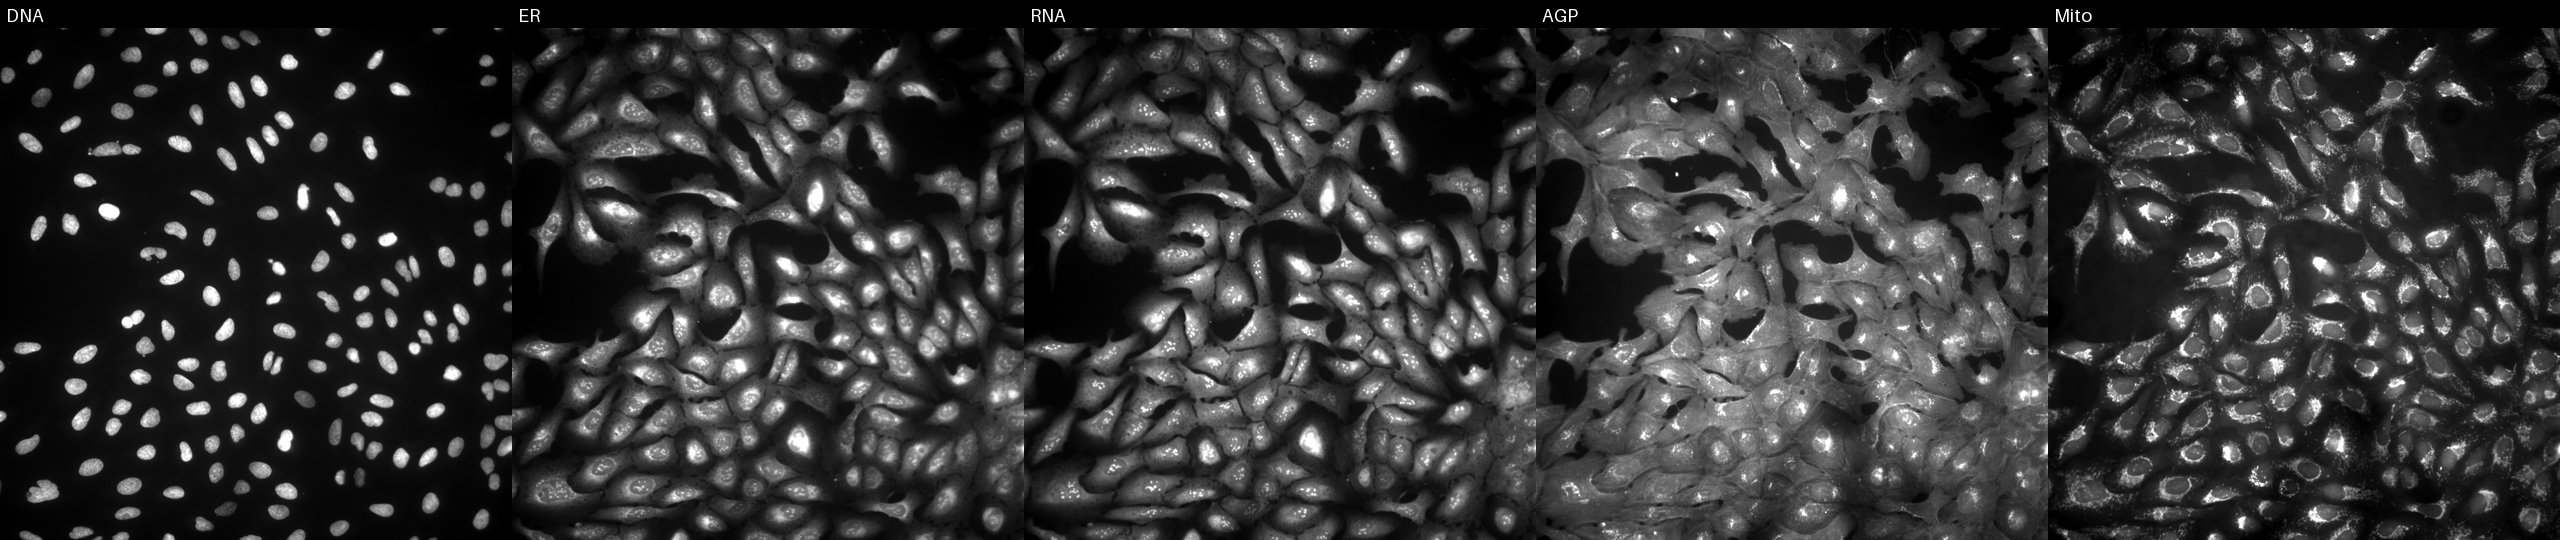
Five-channel Cell Painting image of U2OS cells overexpressing CATSPERD via ORF transduction. Channels (left→right): DNA (nuclei); ER (endoplasmic reticulum); RNA (nucleoli and cytoplasmic RNA); AGP (actin cytoskeleton, Golgi, and plasma membrane); Mito (mitochondria). Source 4, plate BR00123506, well J23.